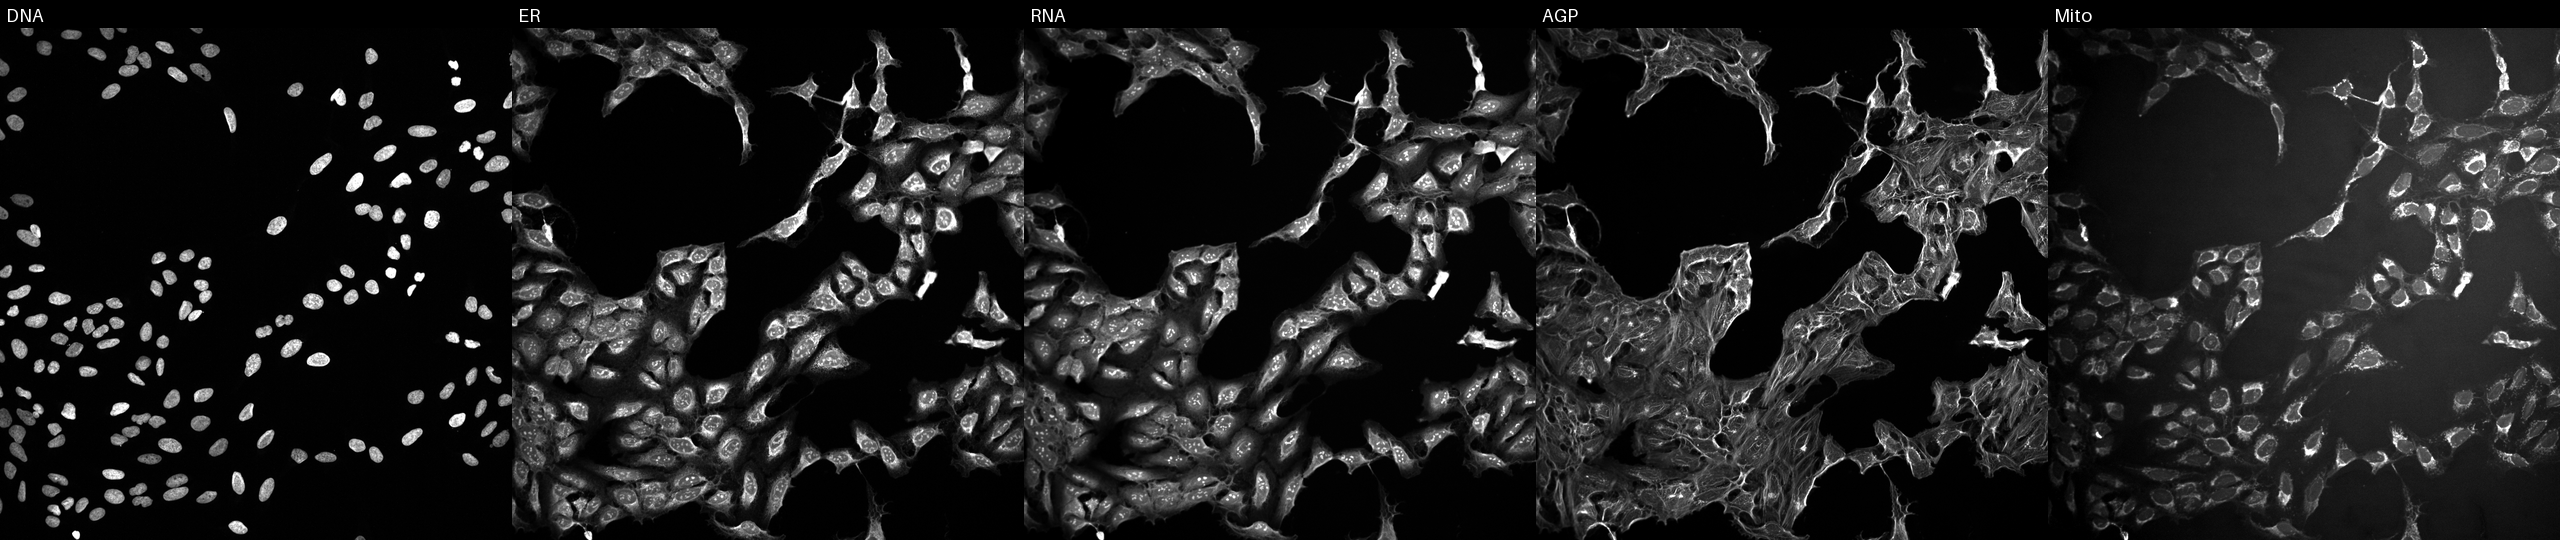
This image strip shows the five Cell Painting channels for a single field of U2OS cells exposed to a small-molecule compound (InChIKey QUGDTMONBLMLLD-UHFFFAOYSA-N) [SMILES: CCOc1nc2c(=N)[nH]cnc2n1CC]. Panels show, left to right, DNA, ER, RNA, AGP, and Mito.